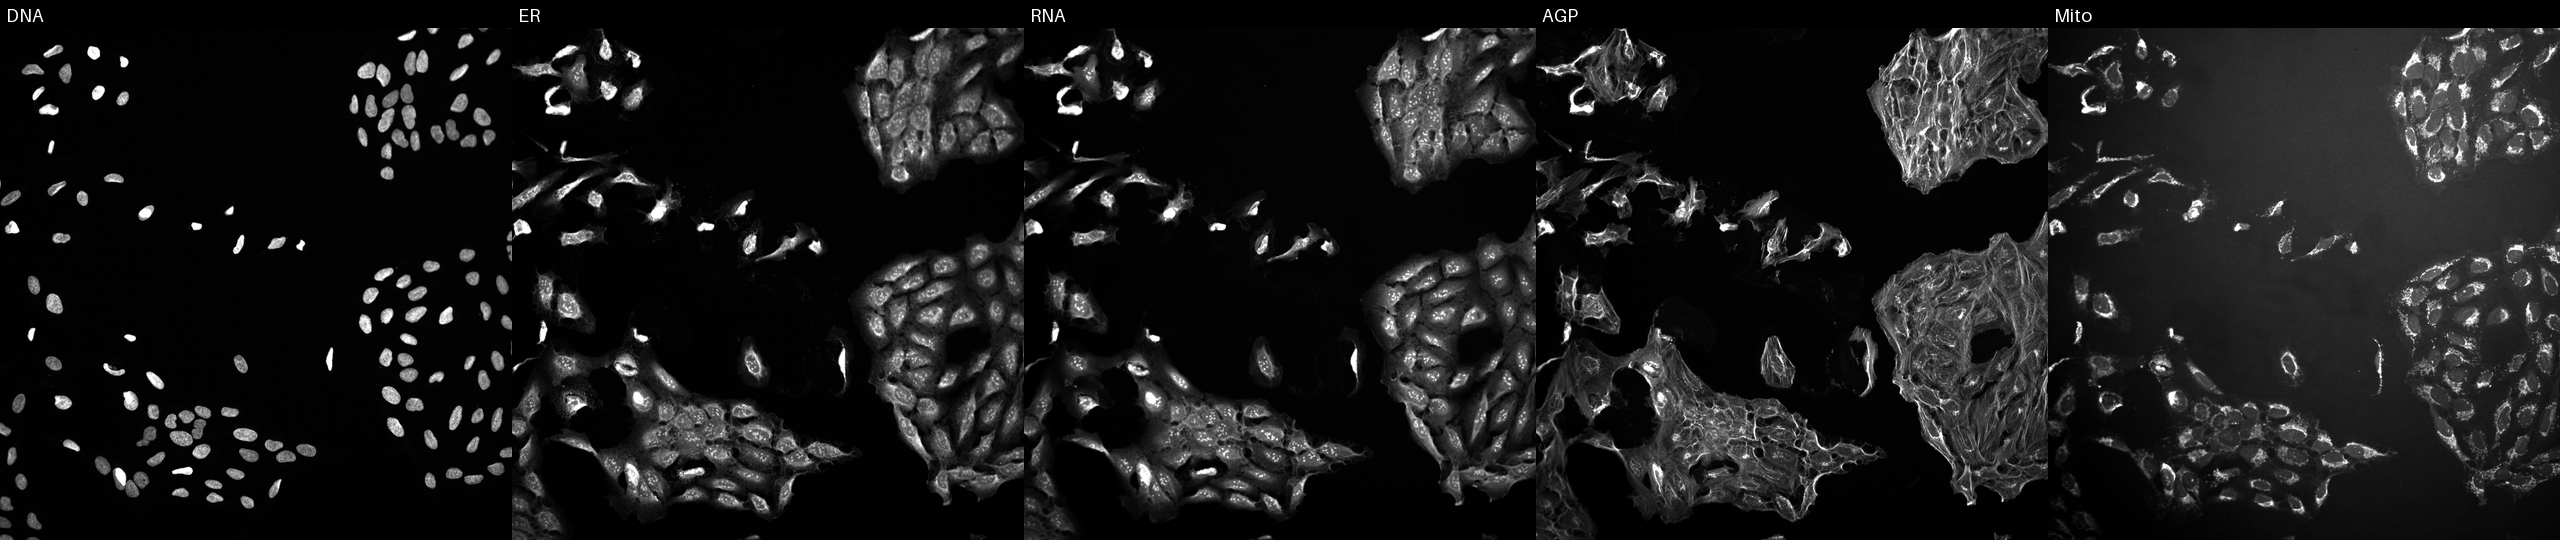
Panels show, left to right, DNA, ER, RNA, AGP, and Mito. U2OS osteosarcoma cells treated with a small-molecule compound (InChIKey FMYGNANMYYHBSU-UHFFFAOYSA-N). Cell Painting assay, JUMP-CP dataset.